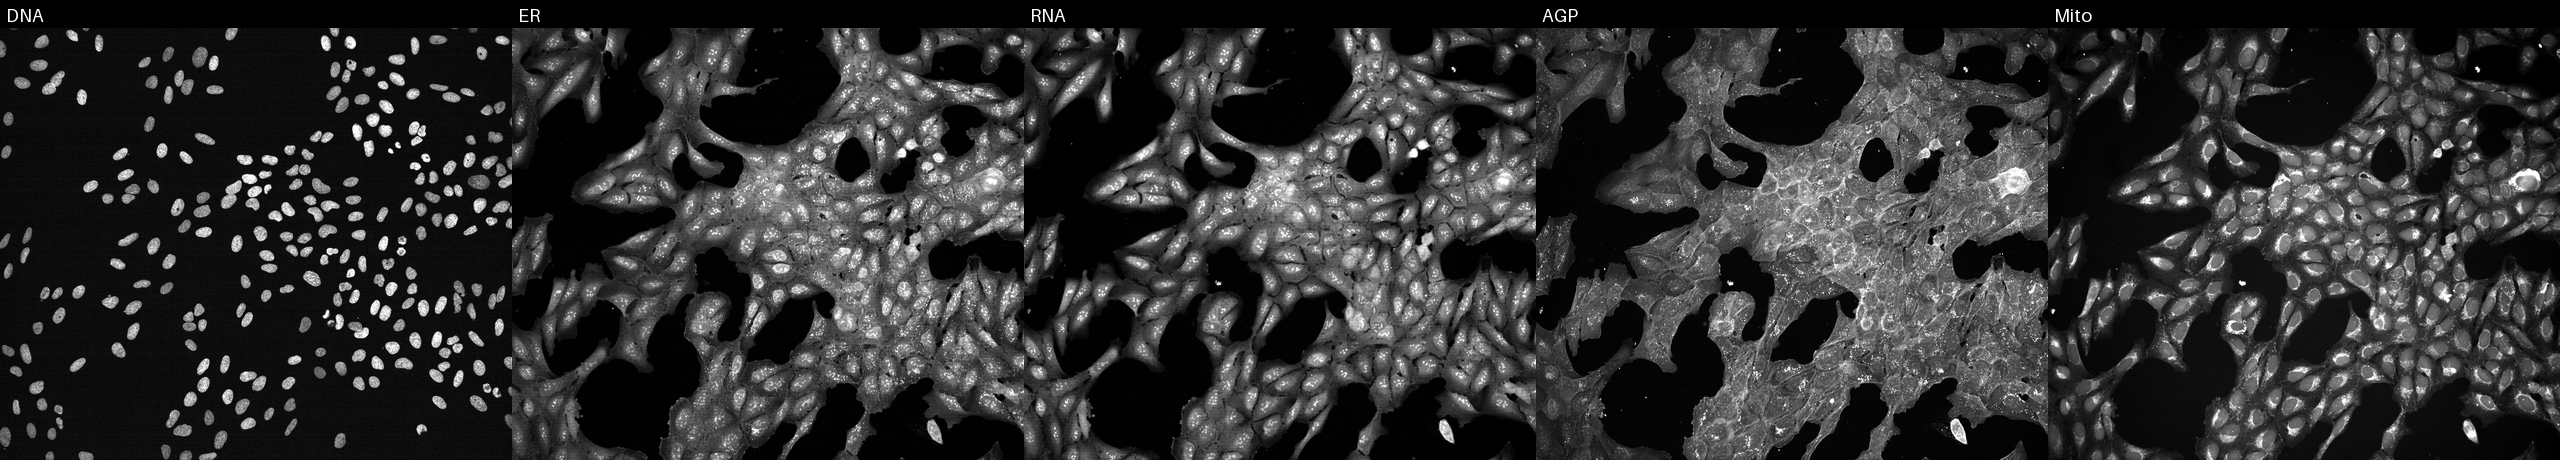
High-content fluorescence microscopy (Cell Painting). Cell line: U2OS. Perturbation: perturbed with a small-molecule compound (JUMP id JCP2022_089383). From left to right: DNA (nuclei); ER (endoplasmic reticulum); RNA (nucleoli and cytoplasmic RNA); AGP (actin cytoskeleton, Golgi, and plasma membrane); Mito (mitochondria).